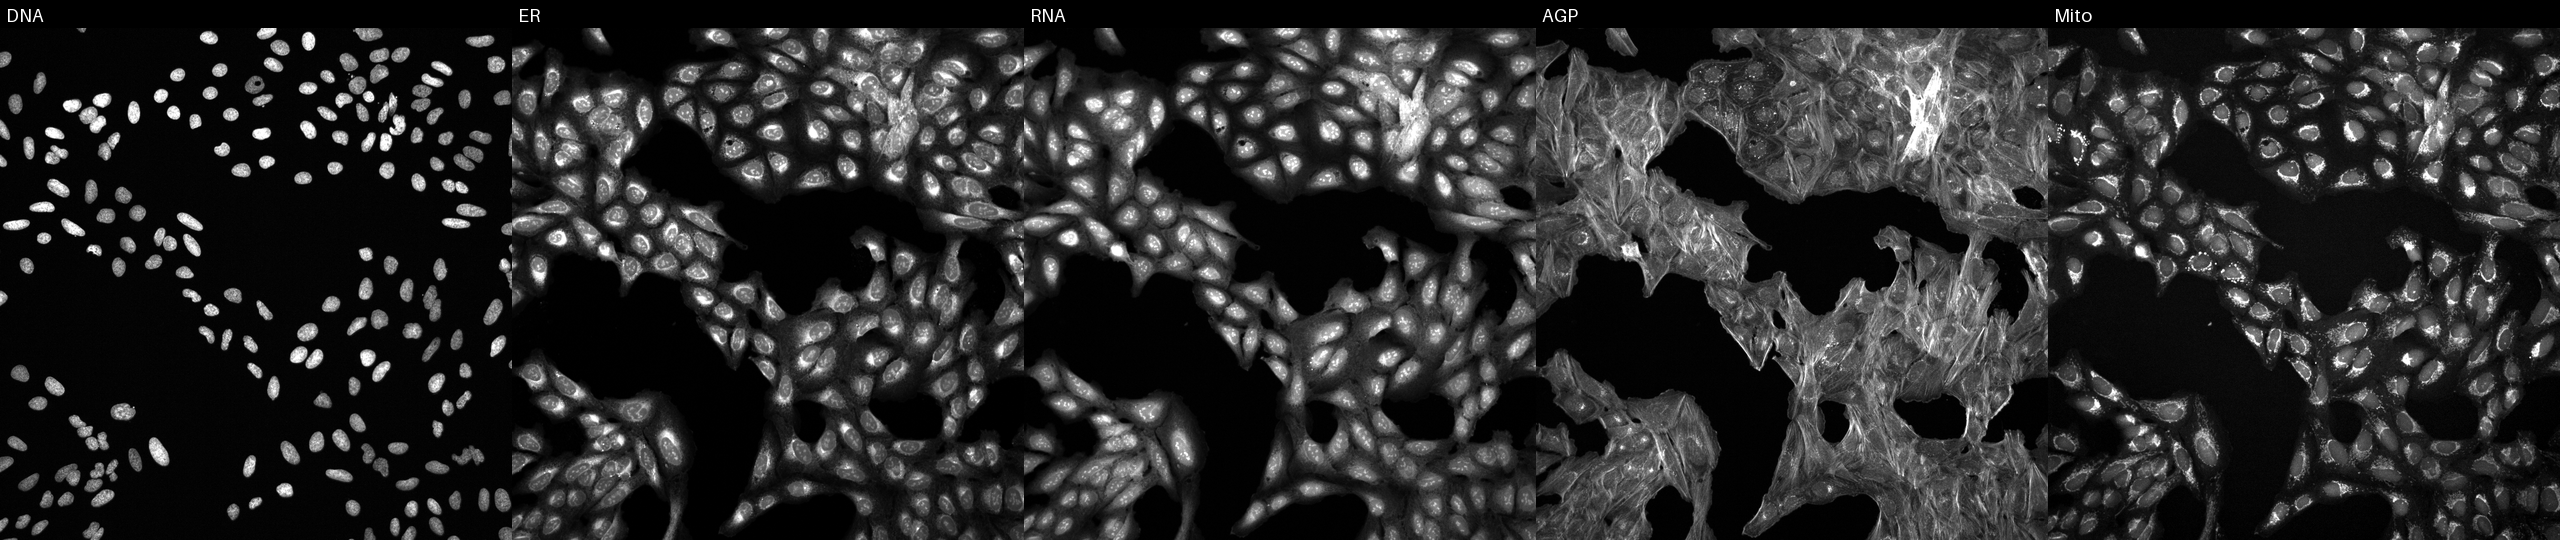
This image strip shows the five Cell Painting channels for a single field of U2OS cells exposed to a small-molecule compound (InChIKey MQTHCPRRMDGLIL-UHFFFAOYSA-N) (JUMP id JCP2022_055921). Panels show, left to right, DNA, ER, RNA, AGP, and Mito.